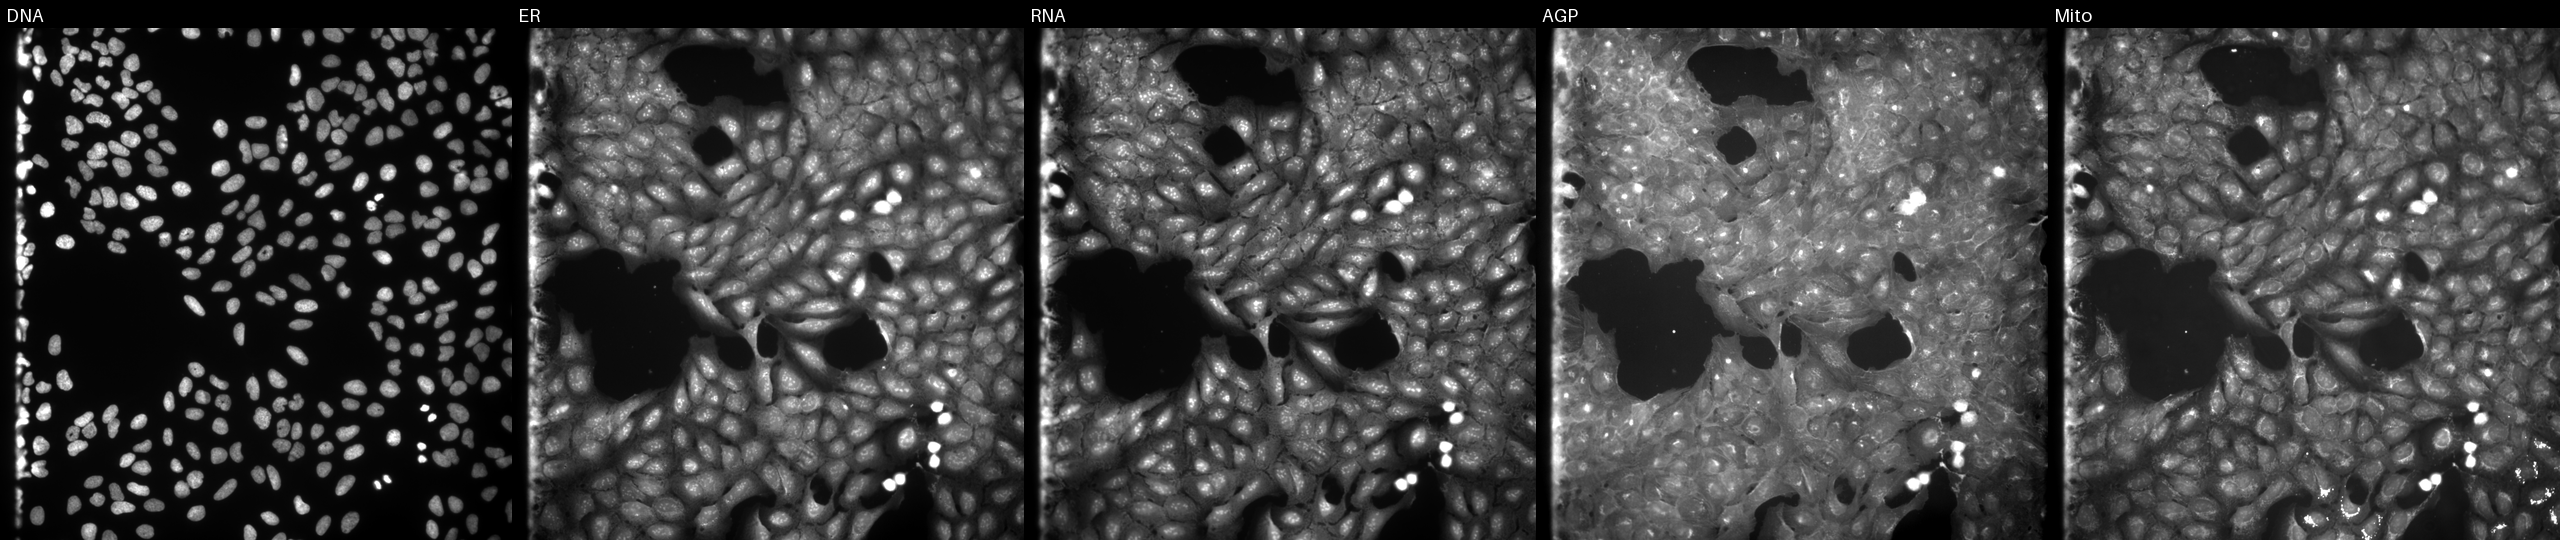
Five-channel Cell Painting image of U2OS cells perturbed with a small-molecule compound (InChIKey JRWKCNOTEZRVLS-UHFFFAOYSA-N). The five panels, left to right, show DNA, ER, RNA, AGP, and Mito.